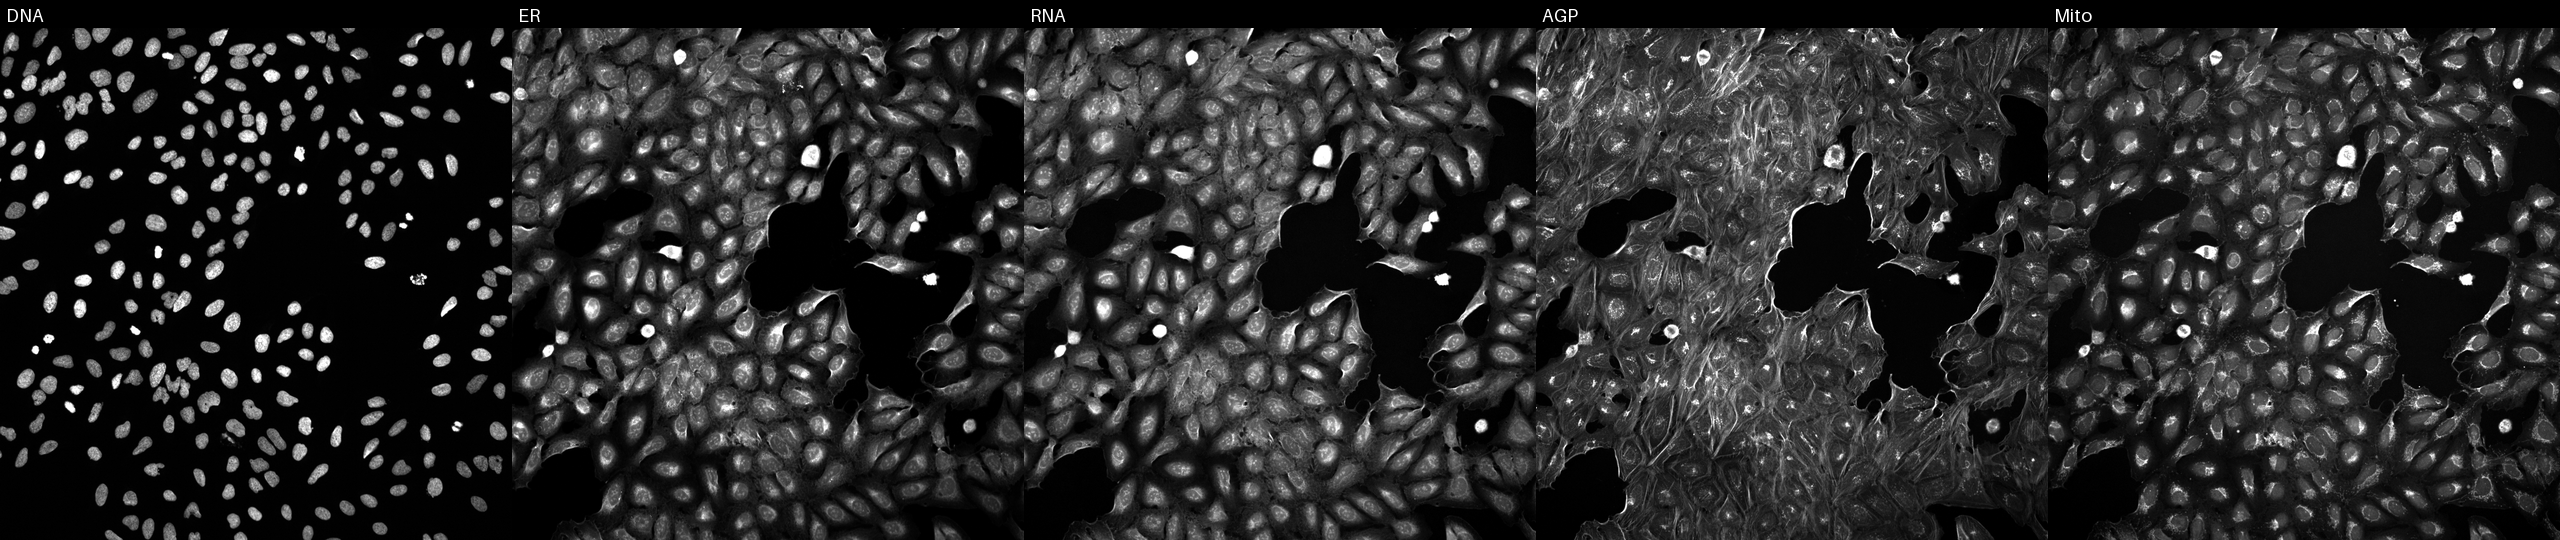
JUMP Cell Painting — TARGET2 plate. U2OS cells perturbed with a small-molecule compound (InChIKey RYEFFICCPKWYML-UHFFFAOYSA-N) [SMILES: CC(C)(O)C1C2OC(=O)C1C1(O)CC3OC34C(=O)OC2C14C]. From left to right: DNA, ER, RNA, AGP, and Mito.